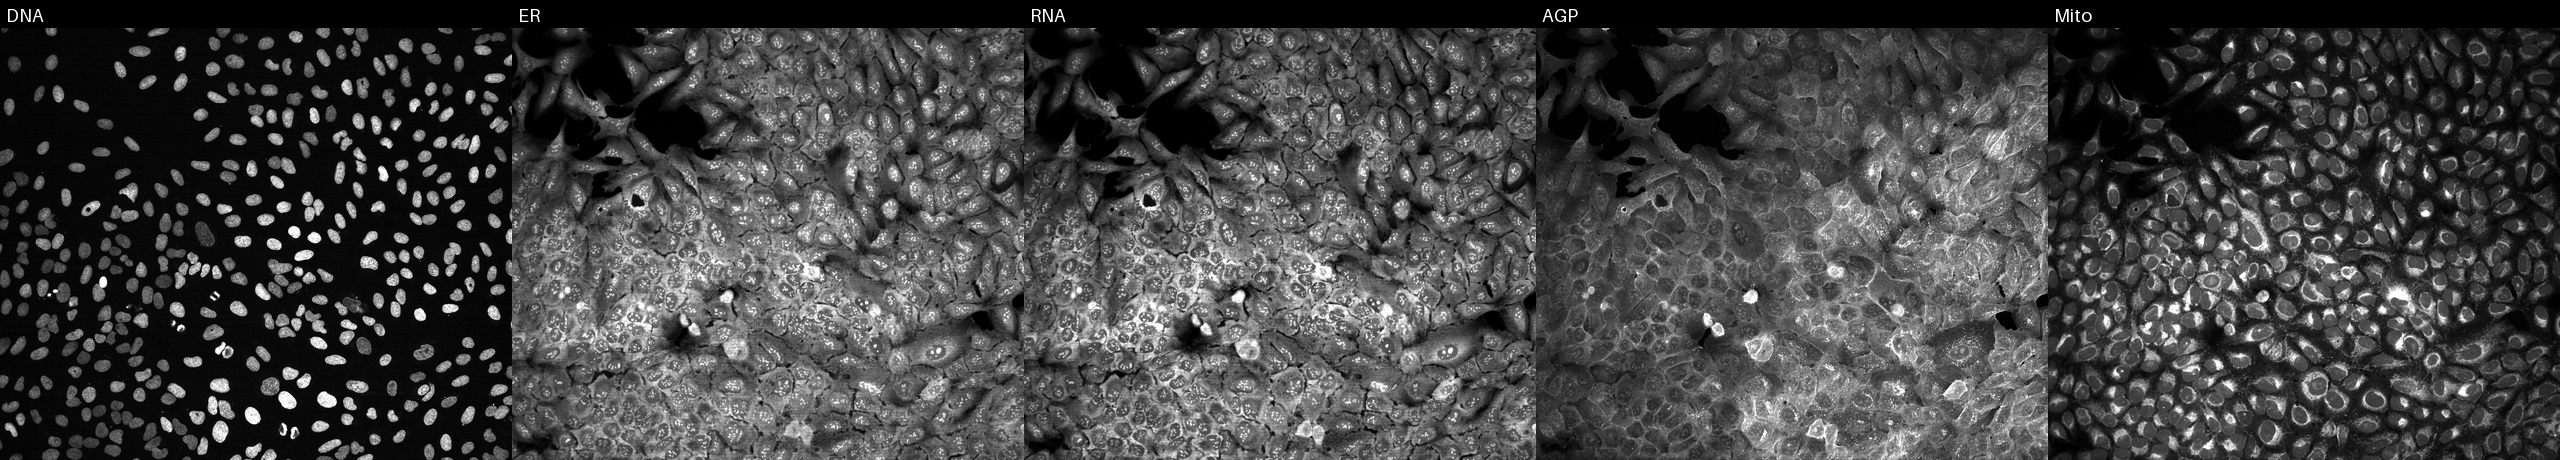
Five-channel Cell Painting image of U2OS cells following CRISPR knockout of PAX2. From left to right: DNA (nuclei); ER (endoplasmic reticulum); RNA (nucleoli and cytoplasmic RNA); AGP (actin cytoskeleton, Golgi, and plasma membrane); Mito (mitochondria). Source 13, plate CP-CC9-R6-19, well D20.